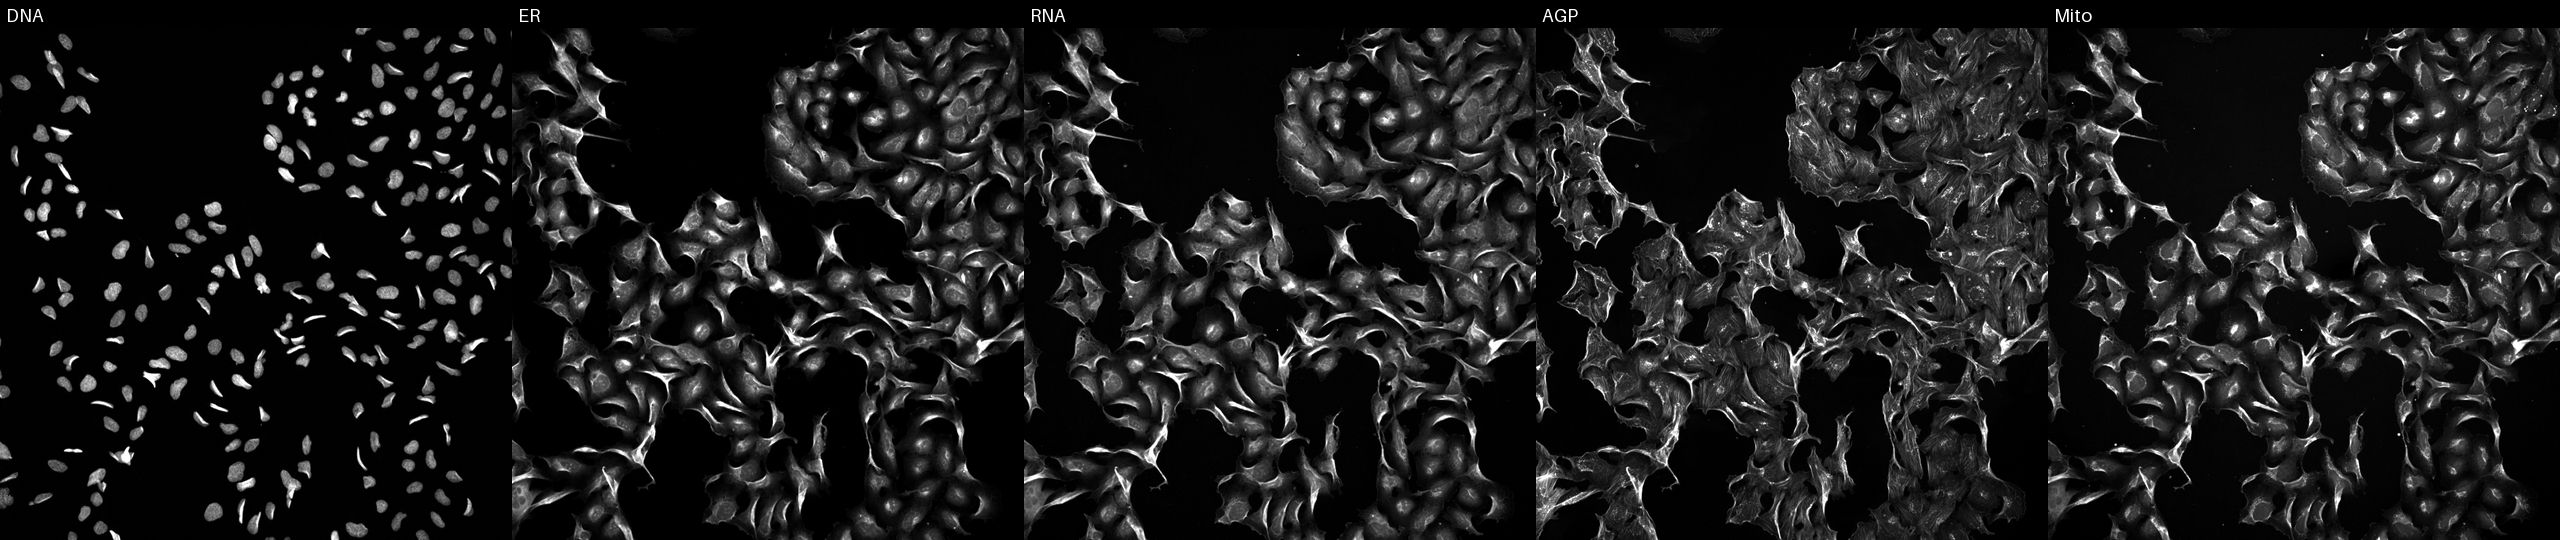
This image strip shows the five Cell Painting channels for a single field of U2OS cells treated with NVS-PAK1-1 (positive-control compound) (JUMP id JCP2022_064022). From left to right: DNA, ER, RNA, AGP, and Mito. Source 5, plate APTJUM105, well N01.